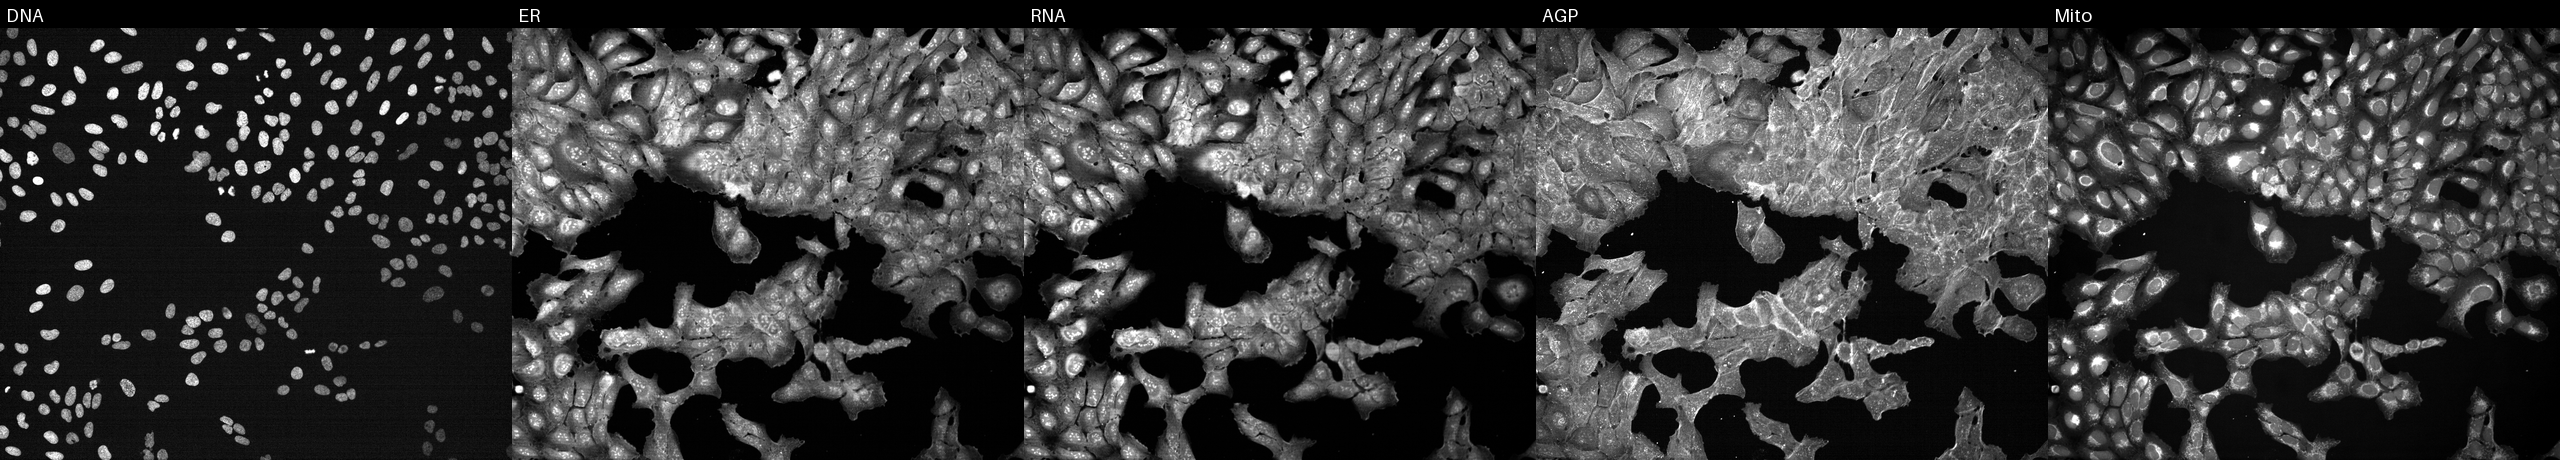
JUMP Cell Painting — TARGET2 plate. U2OS cells exposed to DMSO alone as a negative control (JUMP id JCP2022_033924). Channels (left→right): DNA, ER, RNA, AGP, and Mito.